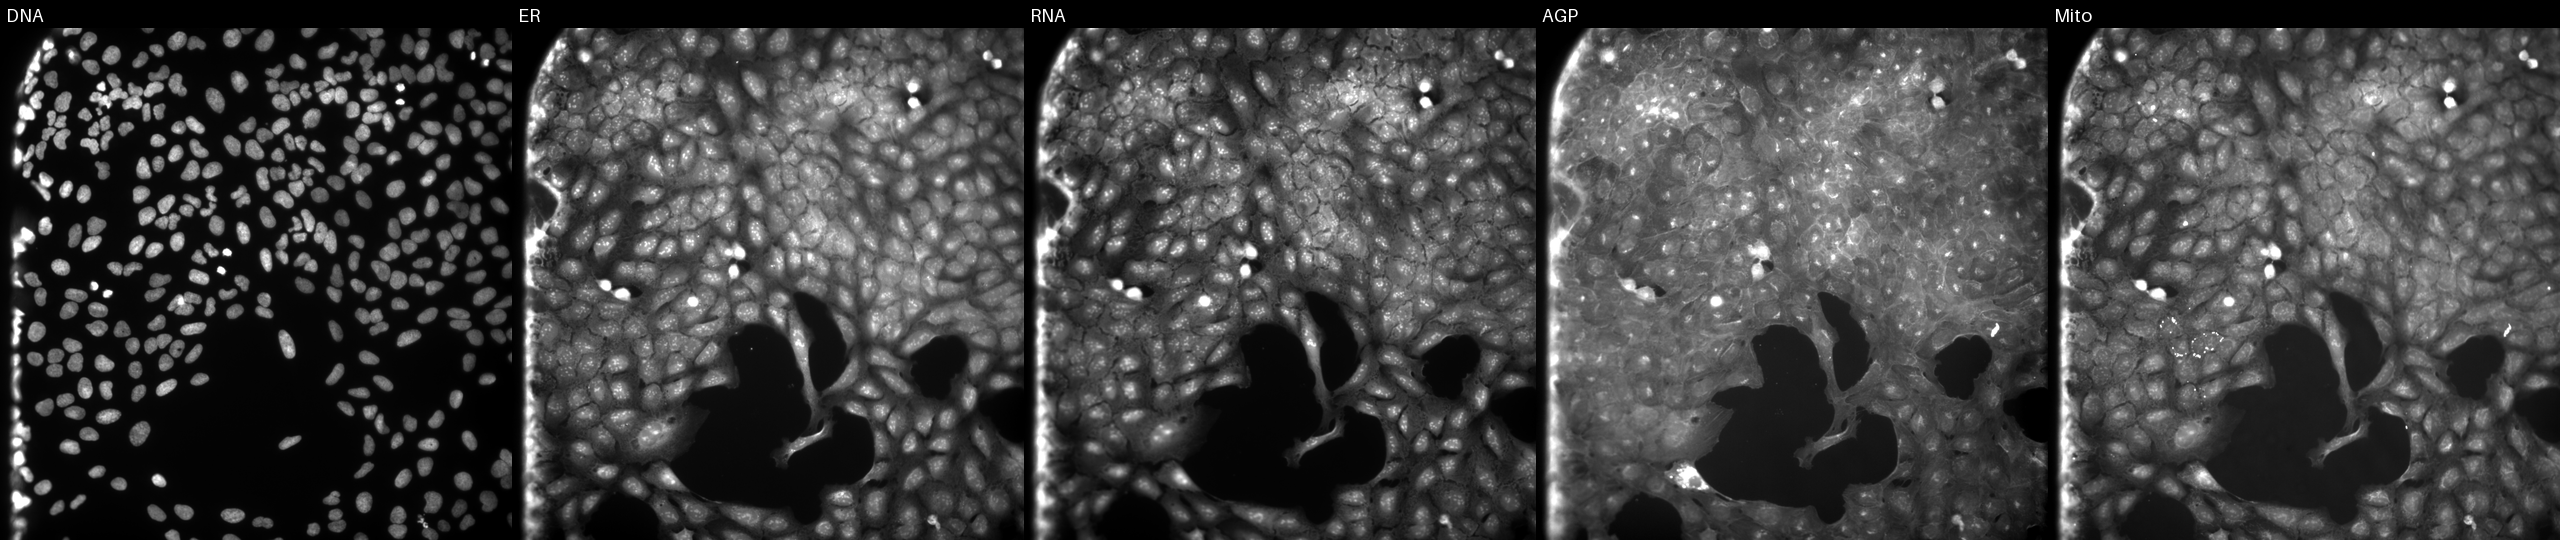
Five-channel Cell Painting image of U2OS cells treated with a small-molecule compound (JUMP id JCP2022_063062). The five panels, left to right, show Hoechst 33342, concanavalin A, SYTO 14, phalloidin and WGA, MitoTracker.